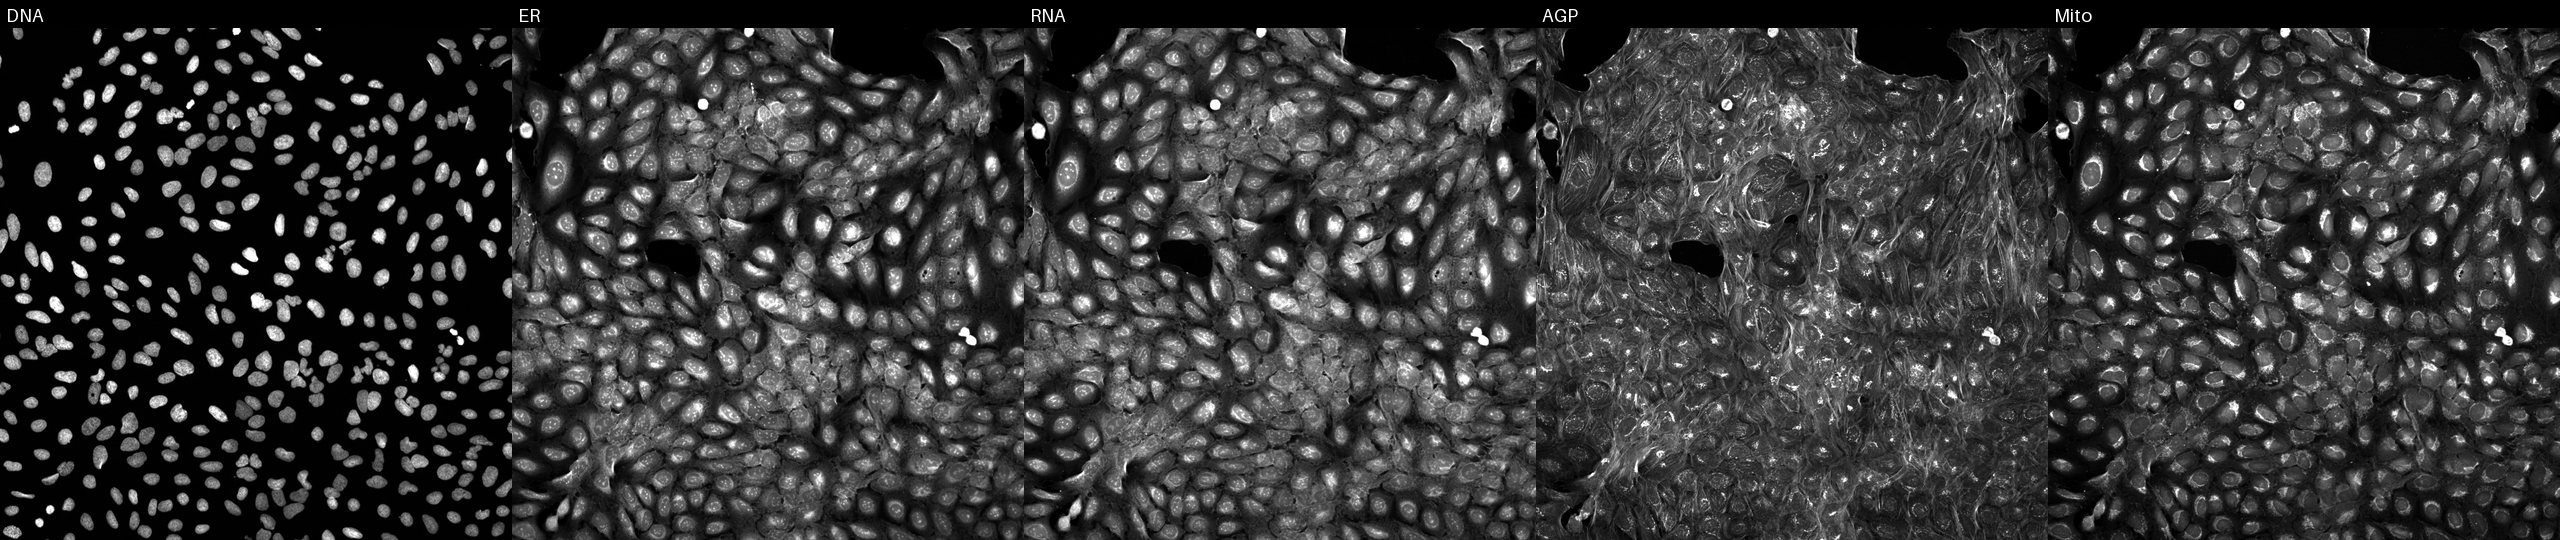
JUMP Cell Painting — COMPOUND plate. U2OS cells perturbed with a small-molecule compound (InChIKey PSZQQIGYWWEKIQ-UHFFFAOYSA-N). The five panels, left to right, show DNA, ER, RNA, AGP, and Mito.